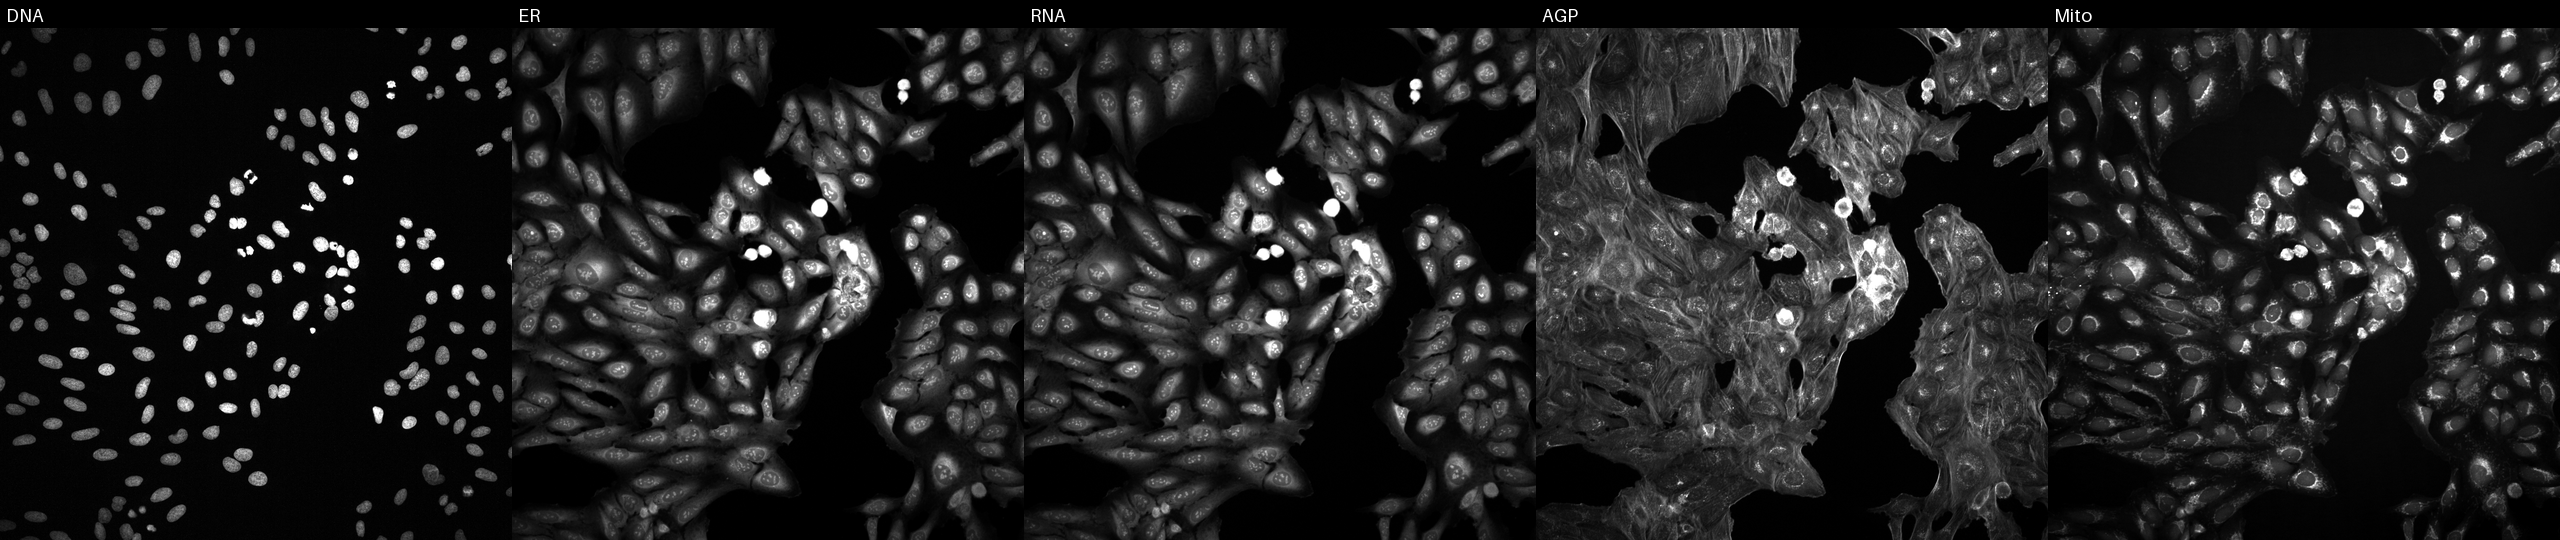
The five panels, left to right, show Hoechst 33342, concanavalin A, SYTO 14, phalloidin and WGA, MitoTracker. U2OS osteosarcoma cells treated with DMSO vehicle only (negative control) (JUMP id JCP2022_033924). Cell Painting assay, JUMP-CP dataset.